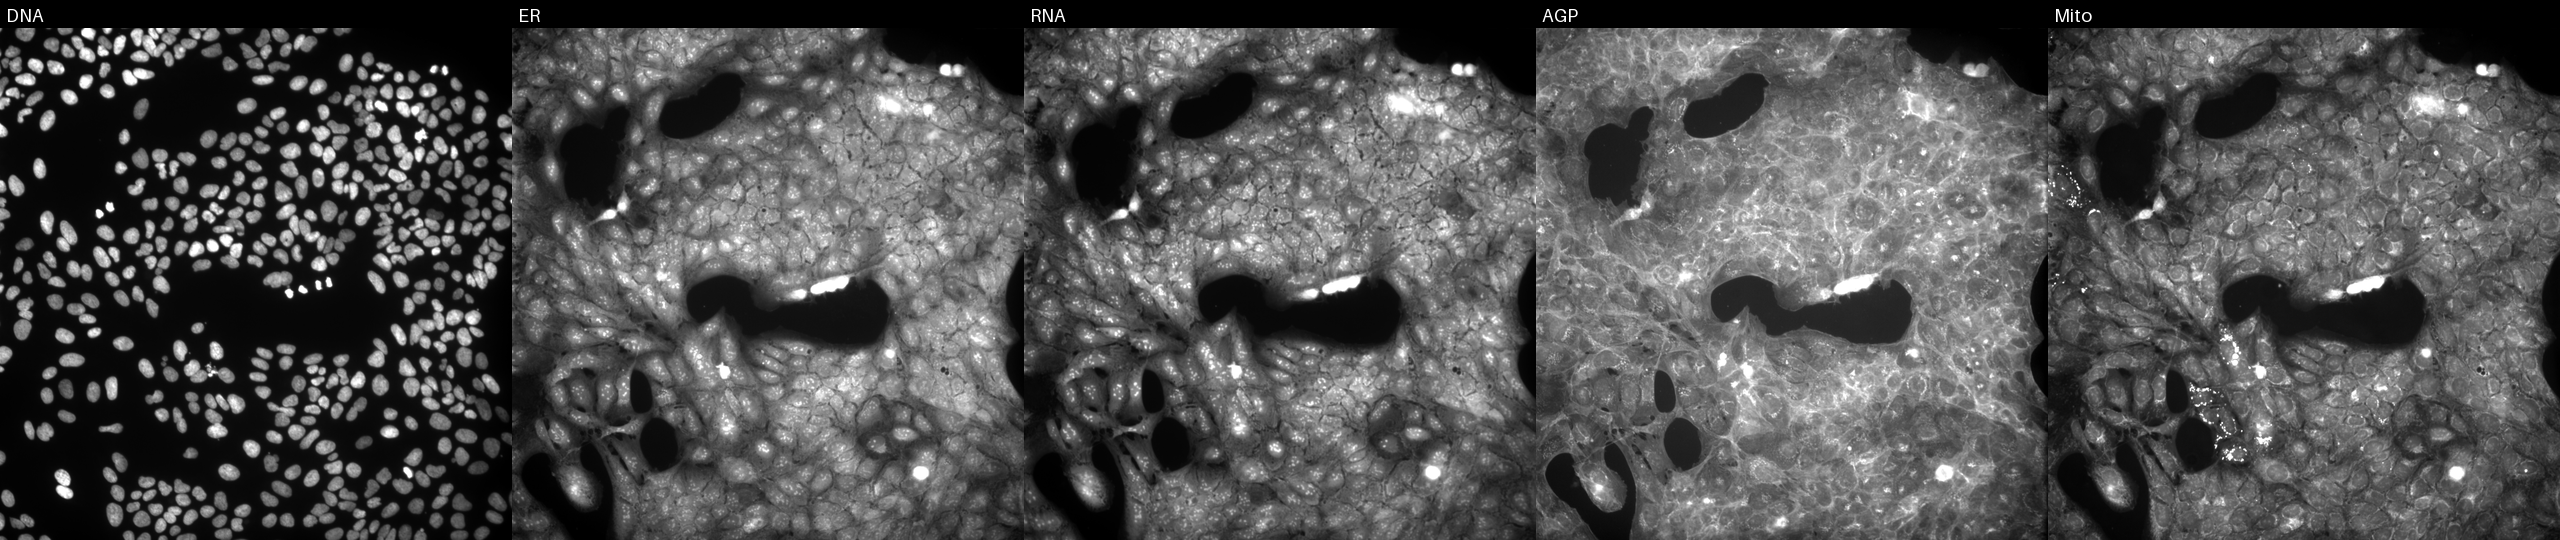
The five panels, left to right, show Hoechst 33342, concanavalin A, SYTO 14, phalloidin and WGA, MitoTracker. U2OS osteosarcoma cells exposed to a small-molecule compound (InChIKey IBCXZJCWDGCXQT-UHFFFAOYSA-N) (JUMP id JCP2022_033954). Cell Painting assay, JUMP-CP dataset.